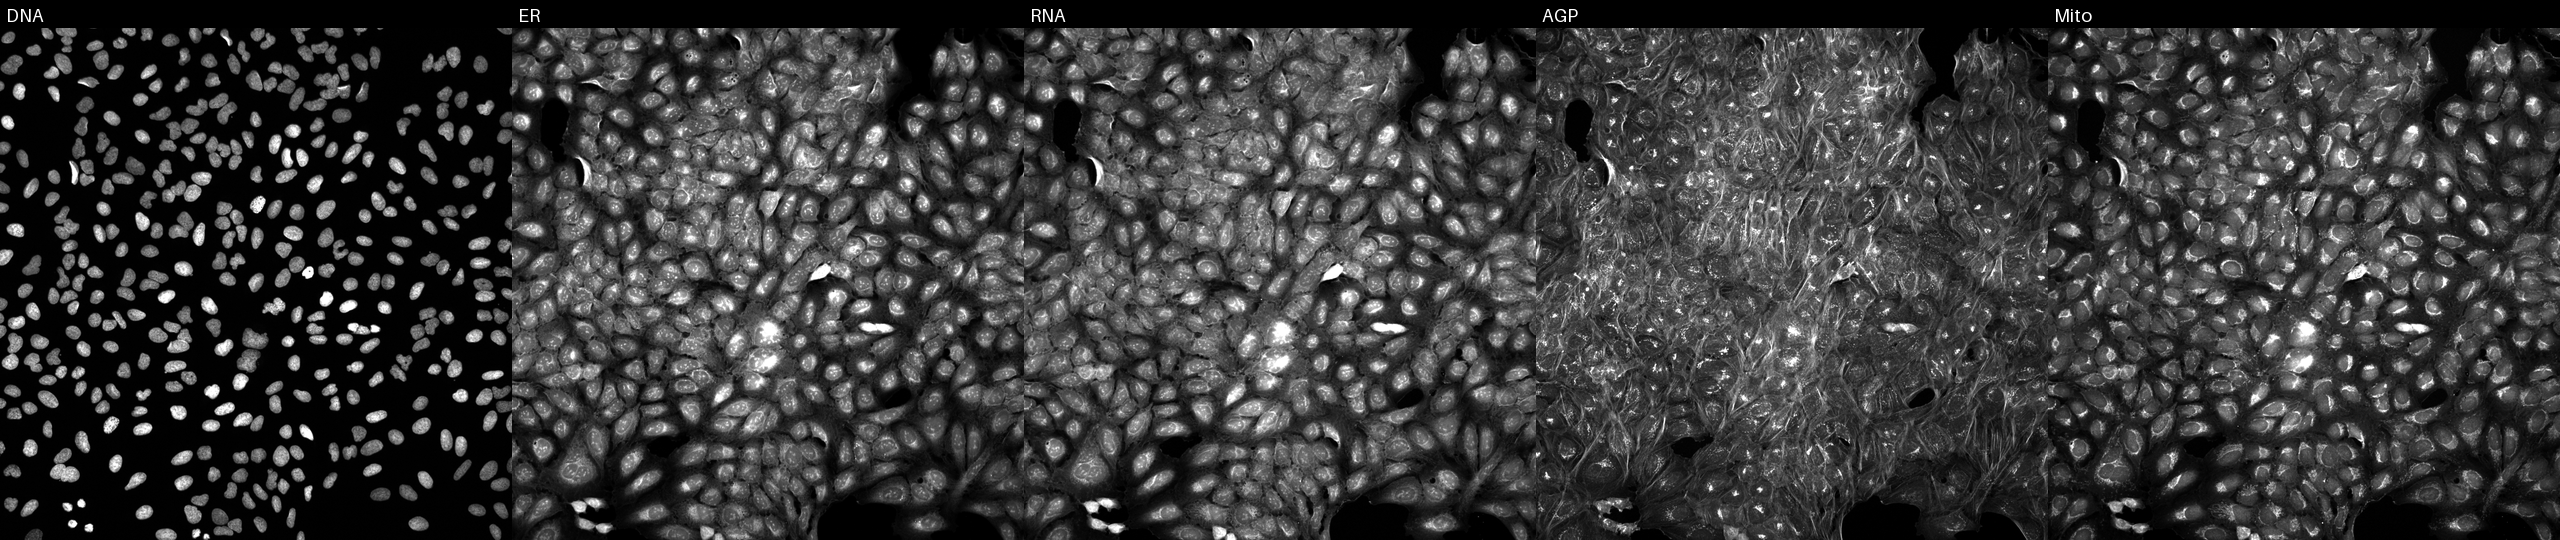
High-content fluorescence microscopy (Cell Painting). Cell line: U2OS. Perturbation: exposed to a small-molecule compound (InChIKey JVGULKCNJLPSMO-UHFFFAOYSA-N) (JUMP id JCP2022_042358). From left to right: DNA (nuclei); ER (endoplasmic reticulum); RNA (nucleoli and cytoplasmic RNA); AGP (actin cytoskeleton, Golgi, and plasma membrane); Mito (mitochondria).